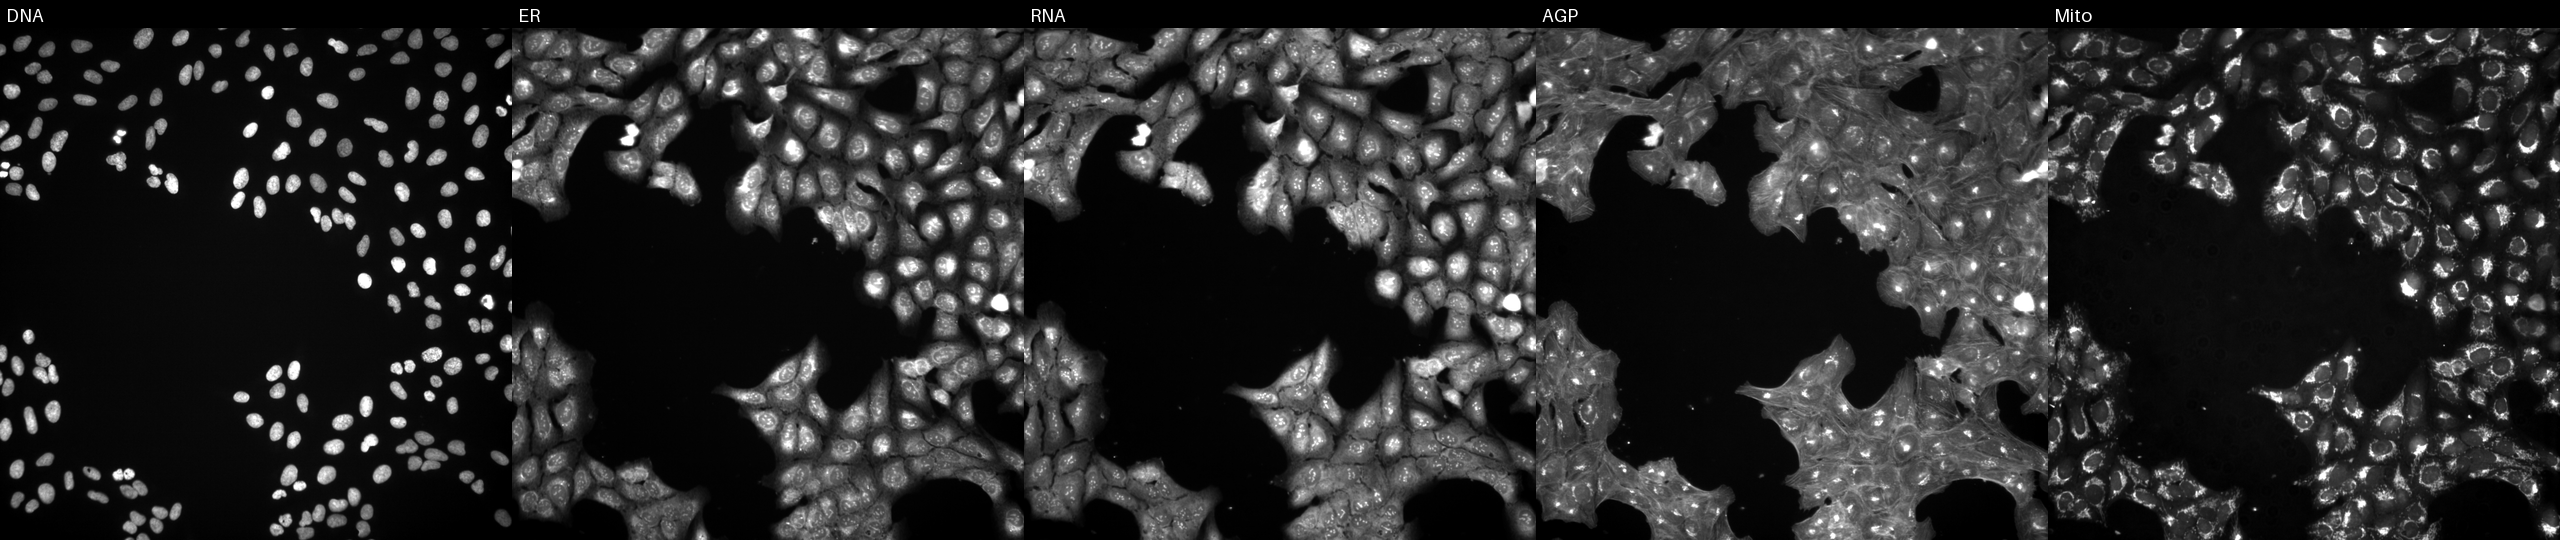
Five-channel Cell Painting image of U2OS cells treated with a small-molecule compound (InChIKey WRLVHADVOGFZOZ-UHFFFAOYSA-N) (JUMP id JCP2022_100688). Channels (left→right): DNA, ER, RNA, AGP, and Mito.